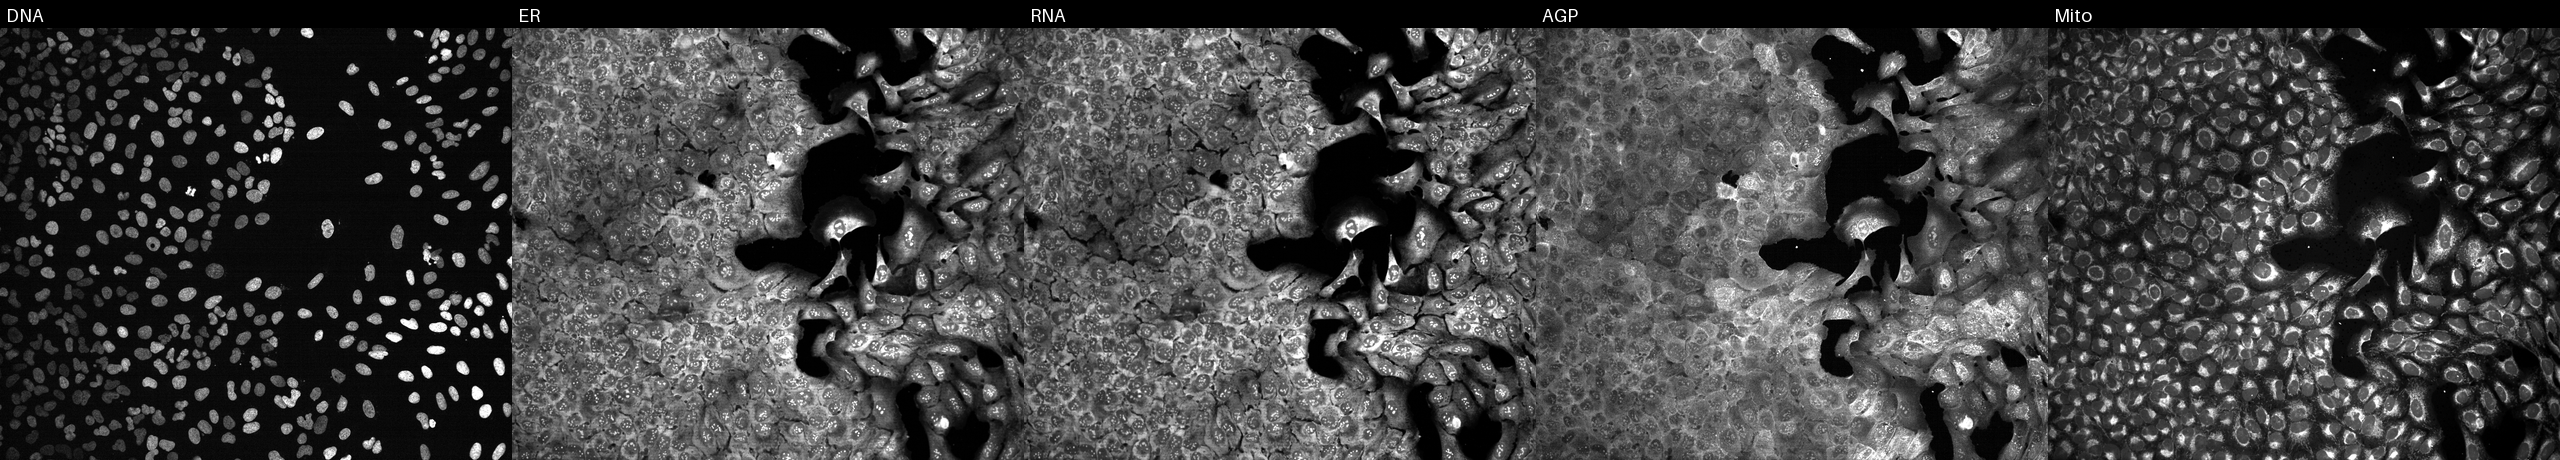
This image strip shows the five Cell Painting channels for a single field of U2OS cells following CRISPR knockout of DNAH11 (JUMP id JCP2022_801855). The five panels, left to right, show DNA, ER, RNA, AGP, and Mito.